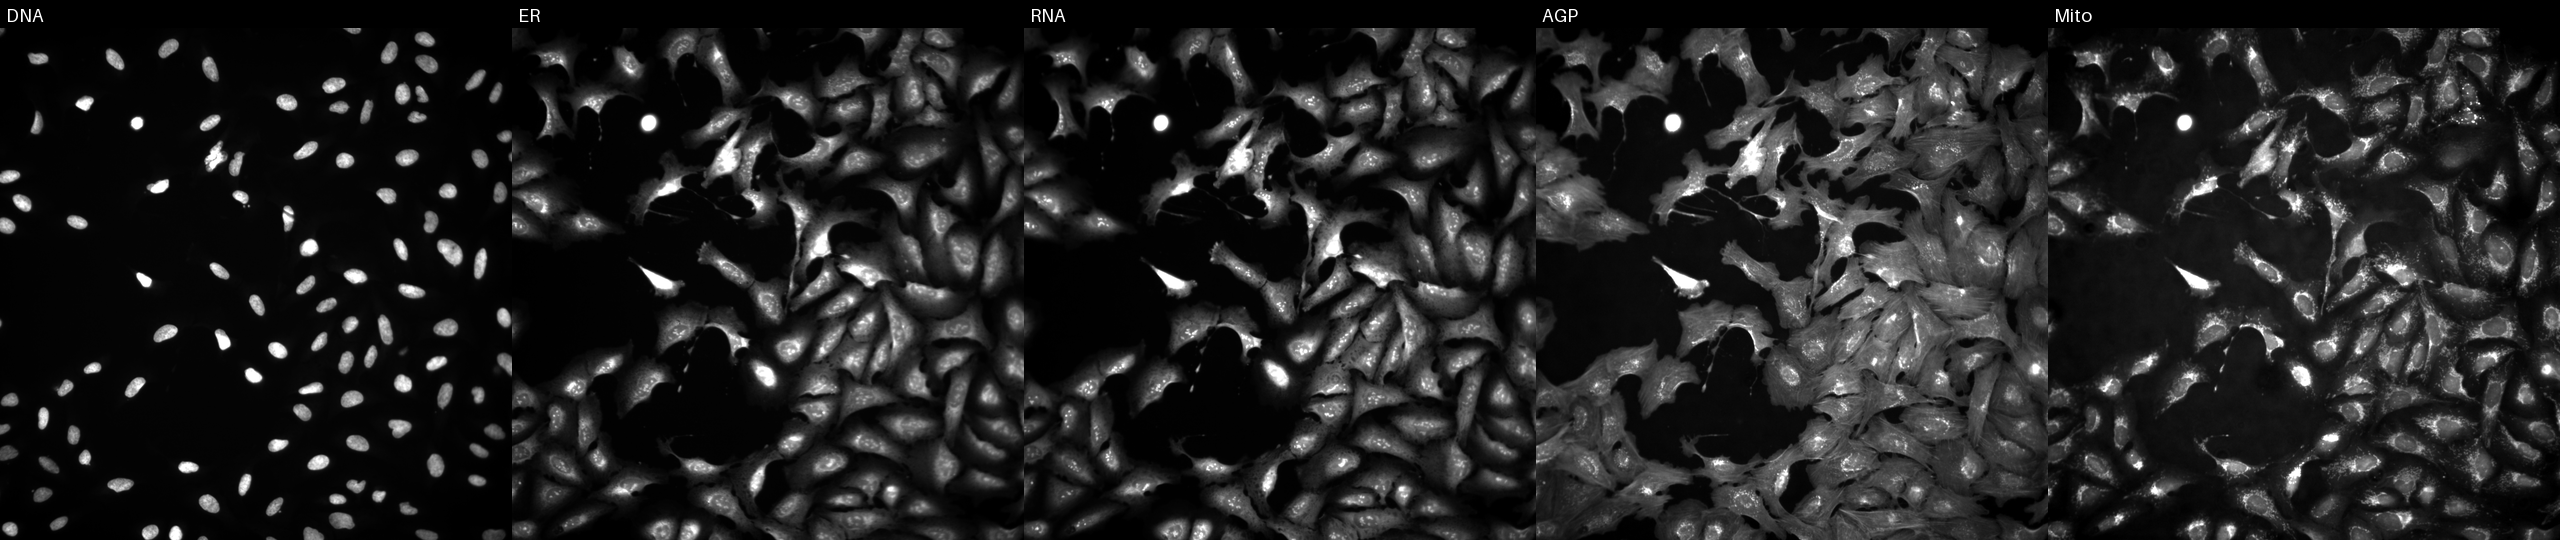
U2OS cells, Cell Painting assay, expressing LUCIFERASE (ORF negative control). From left to right: DNA, ER, RNA, AGP, and Mito. Each panel is percentile-stretched 16-bit fluorescence. Source 4, plate BR00123945, well M22.